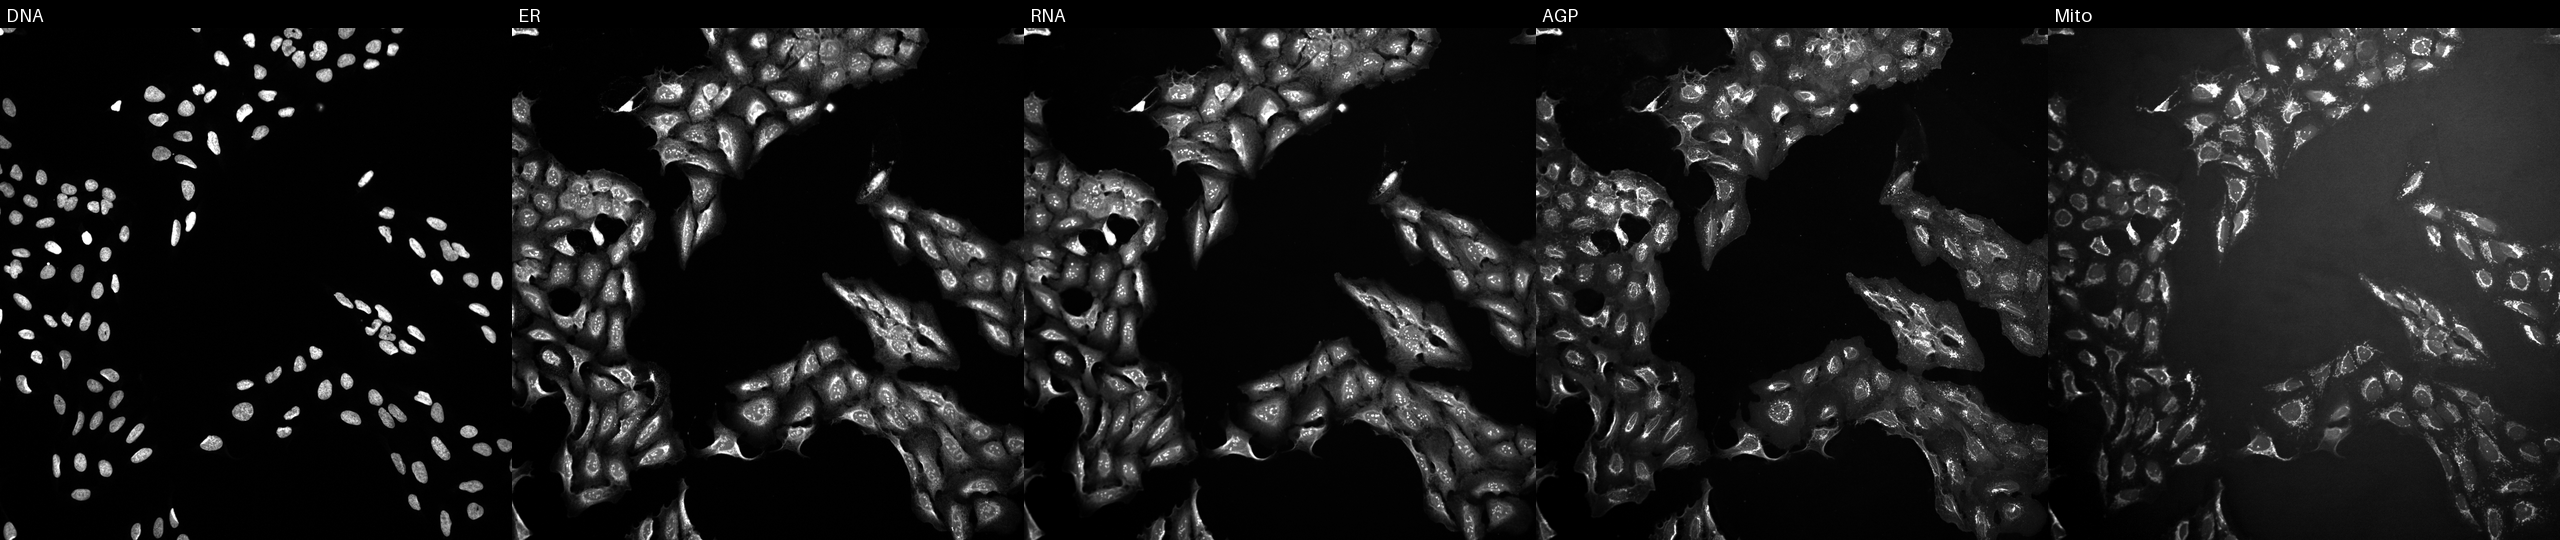
Panels show, left to right, DNA (nuclei); ER (endoplasmic reticulum); RNA (nucleoli and cytoplasmic RNA); AGP (actin cytoskeleton, Golgi, and plasma membrane); Mito (mitochondria). U2OS osteosarcoma cells exposed to a small-molecule compound. Cell Painting assay, JUMP-CP dataset. Source 10, plate Dest210803-153958, well E17.